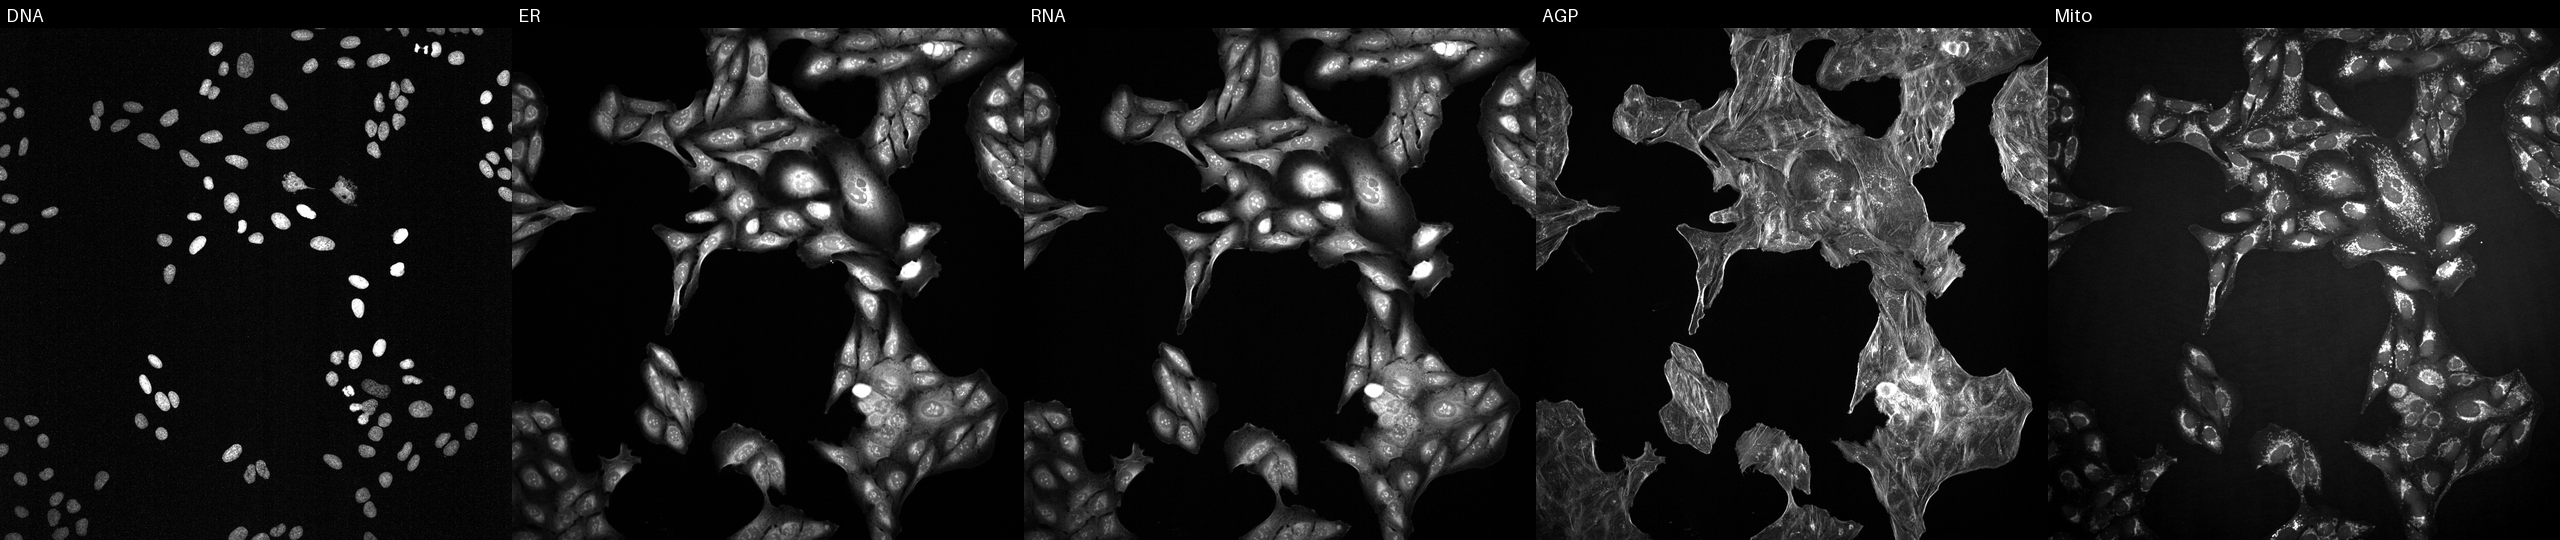
Panels show, left to right, Hoechst 33342, concanavalin A, SYTO 14, phalloidin and WGA, MitoTracker. U2OS osteosarcoma cells exposed to DMSO alone as a negative control. Cell Painting assay, JUMP-CP dataset. Source 2, plate 1053599503, well K14.